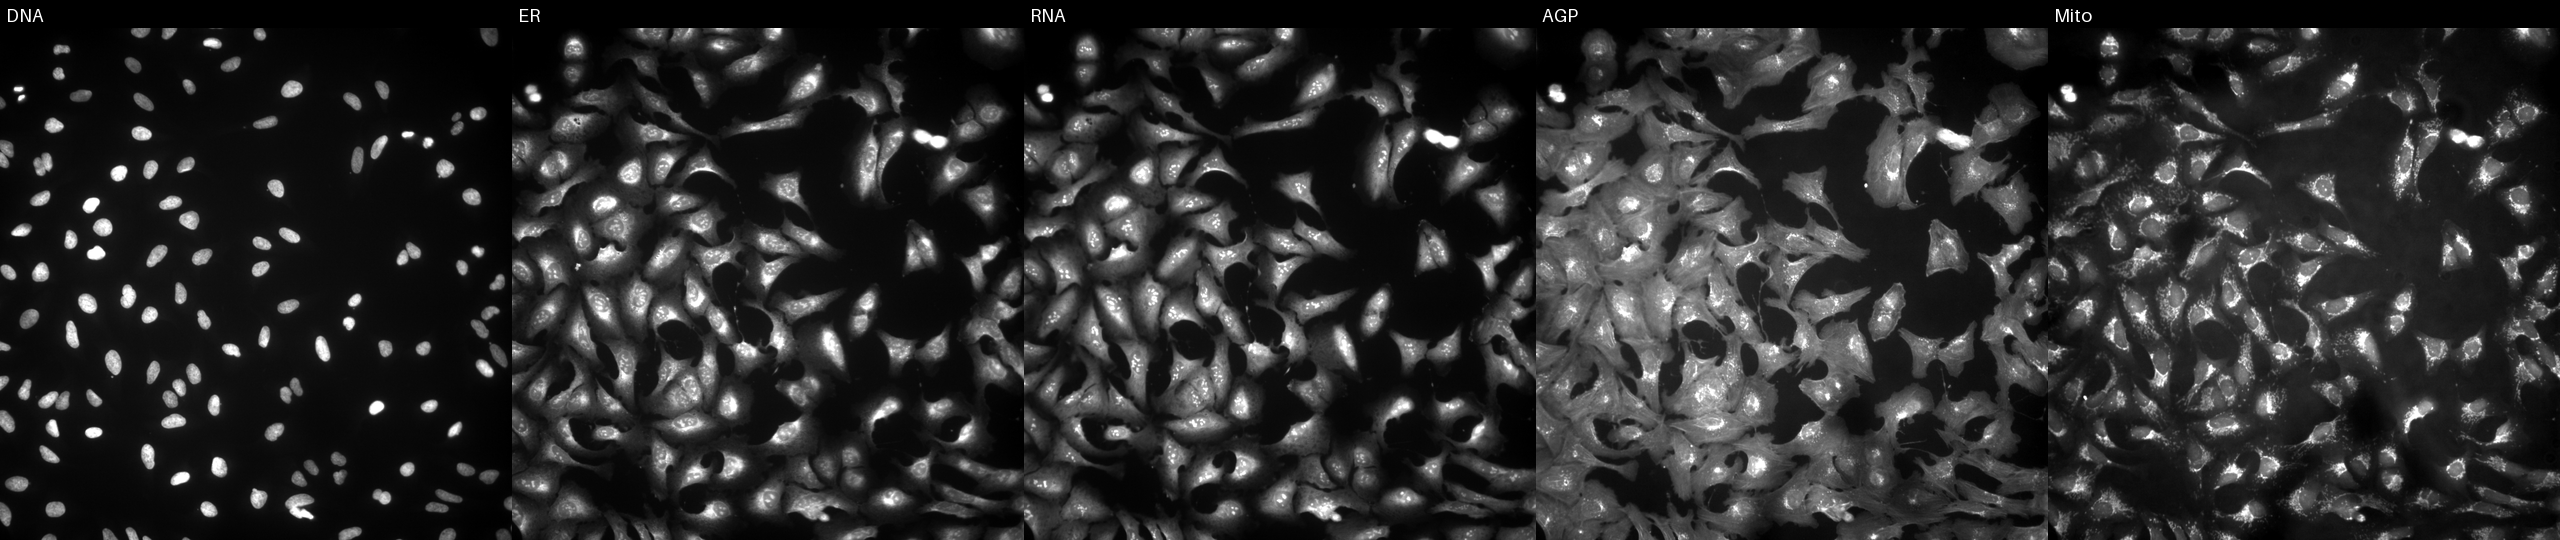
JUMP Cell Painting — ORF plate. U2OS cells in an empty control well (no perturbation) (JUMP id JCP2022_999999). Channels (left→right): DNA (nuclei); ER (endoplasmic reticulum); RNA (nucleoli and cytoplasmic RNA); AGP (actin cytoskeleton, Golgi, and plasma membrane); Mito (mitochondria).